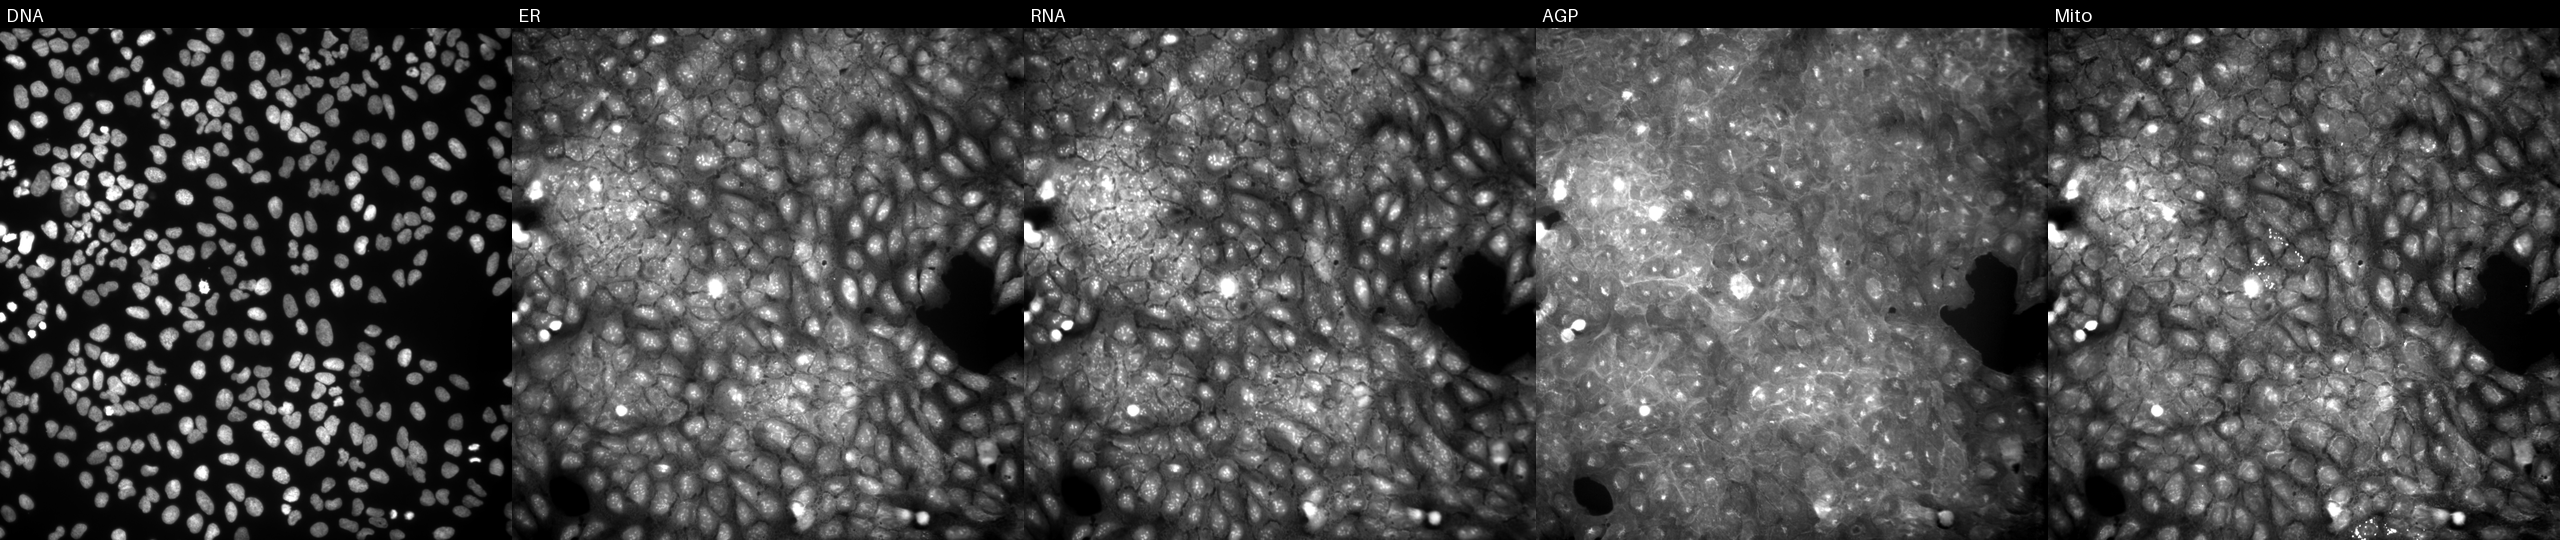
JUMP Cell Painting — COMPOUND plate. U2OS cells exposed to a small-molecule compound (InChIKey CRIYWWZALOCTHL-UHFFFAOYSA-N) [SMILES: Cc1ccc2oc(-c3ccc([N+](=O)[O-])cc3)cc(=O)c2c1] (JUMP id JCP2022_012982). The five panels, left to right, show DNA, ER, RNA, AGP, and Mito.